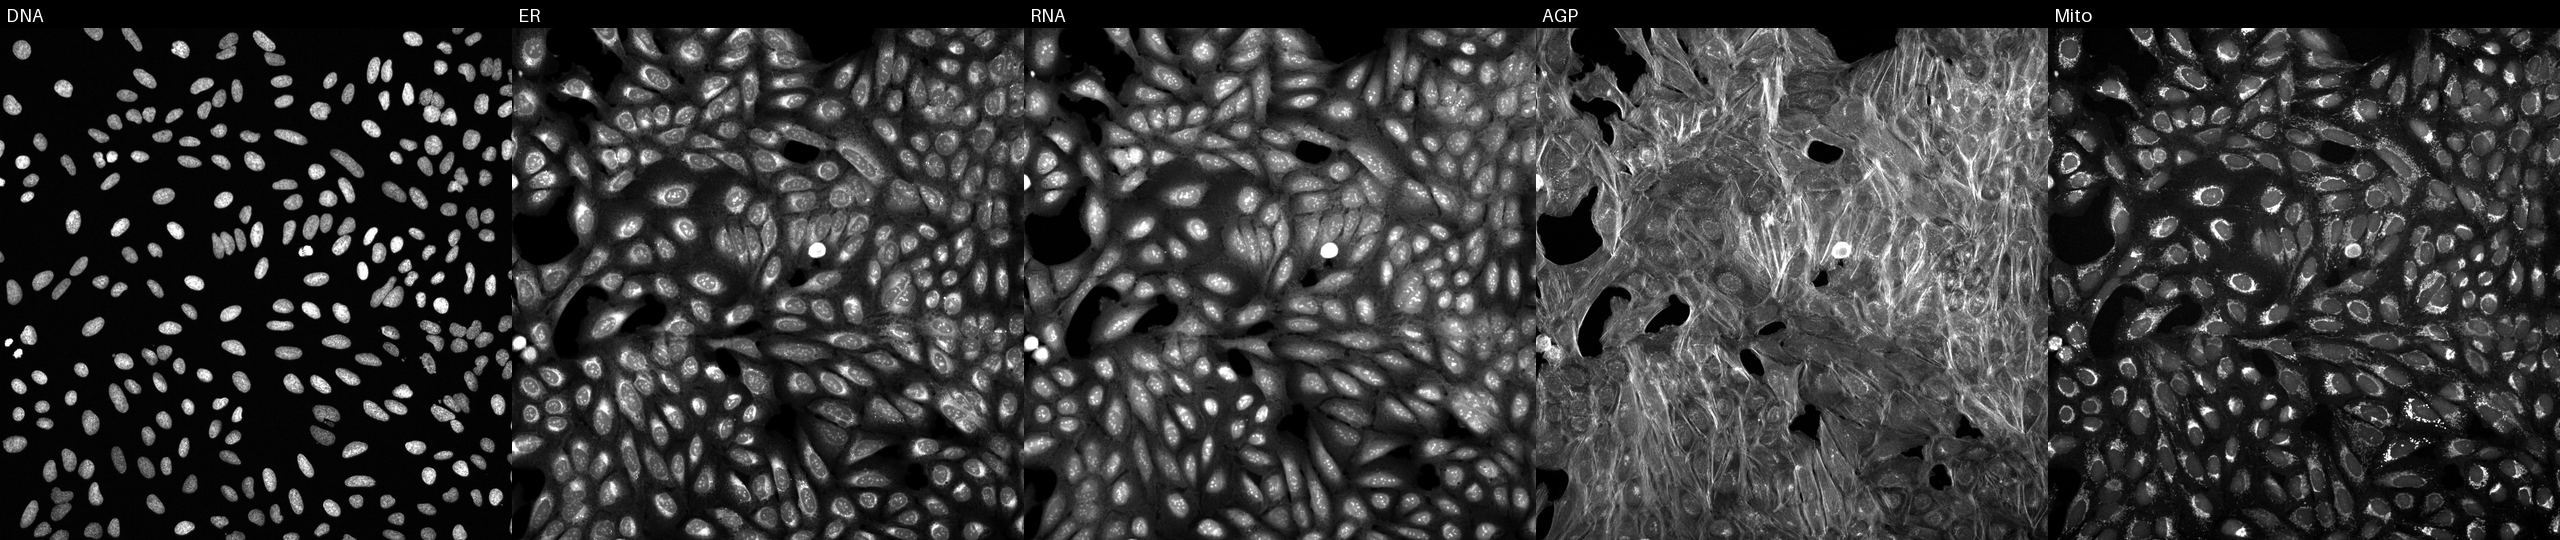
This image strip shows the five Cell Painting channels for a single field of U2OS cells perturbed with a small-molecule compound (InChIKey AUMHDRMJJNZTPB-UHFFFAOYSA-N). Panels show, left to right, DNA, ER, RNA, AGP, and Mito.